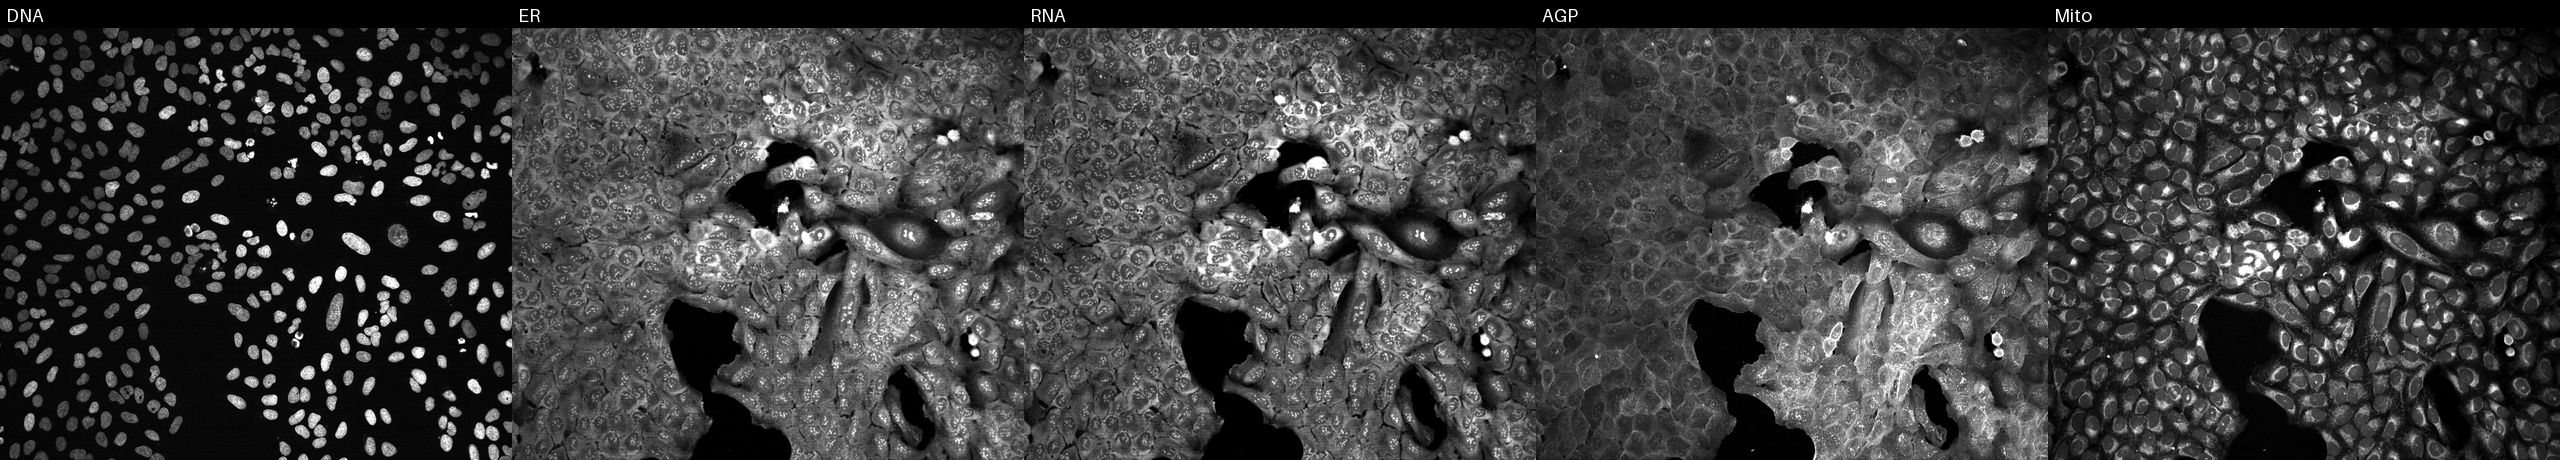
JUMP Cell Painting — CRISPR plate. U2OS cells with MMP15 knocked out by CRISPR (JUMP id JCP2022_804214). Channels (left→right): DNA, ER, RNA, AGP, and Mito.